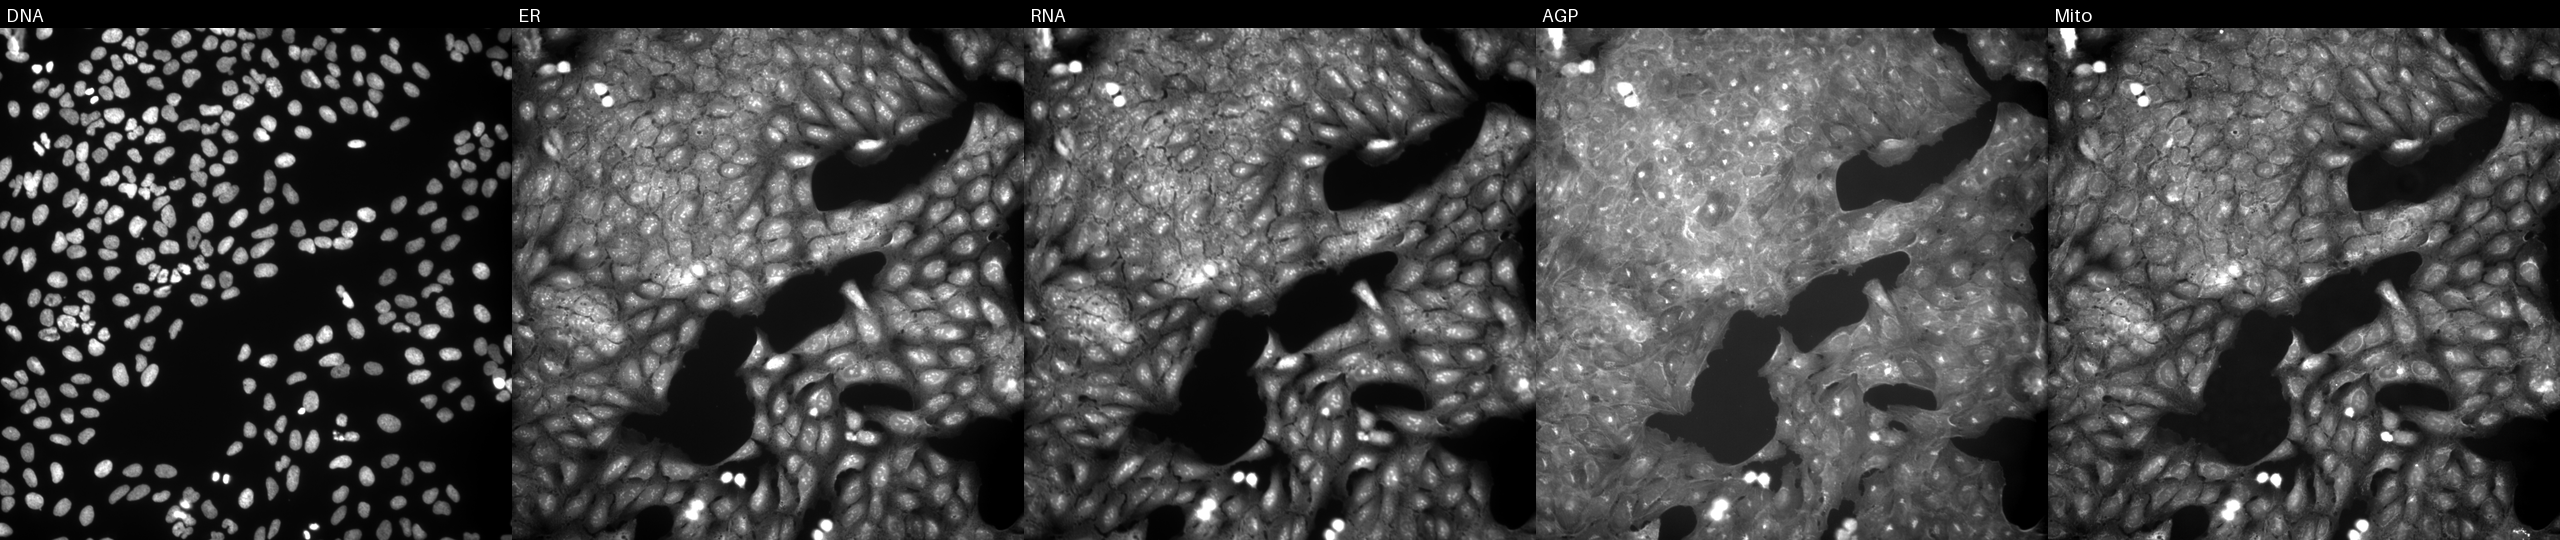
JUMP Cell Painting — COMPOUND plate. U2OS cells perturbed with a small-molecule compound (InChIKey WWLNITKFPXGJAS-UHFFFAOYSA-N) [SMILES: CC(C)OC(=O)c1ccccc1C(=O)c1ccc(N)c([N+](=O)[O-])c1] (JUMP id JCP2022_101642). The five panels, left to right, show DNA (nuclei); ER (endoplasmic reticulum); RNA (nucleoli and cytoplasmic RNA); AGP (actin cytoskeleton, Golgi, and plasma membrane); Mito (mitochondria).